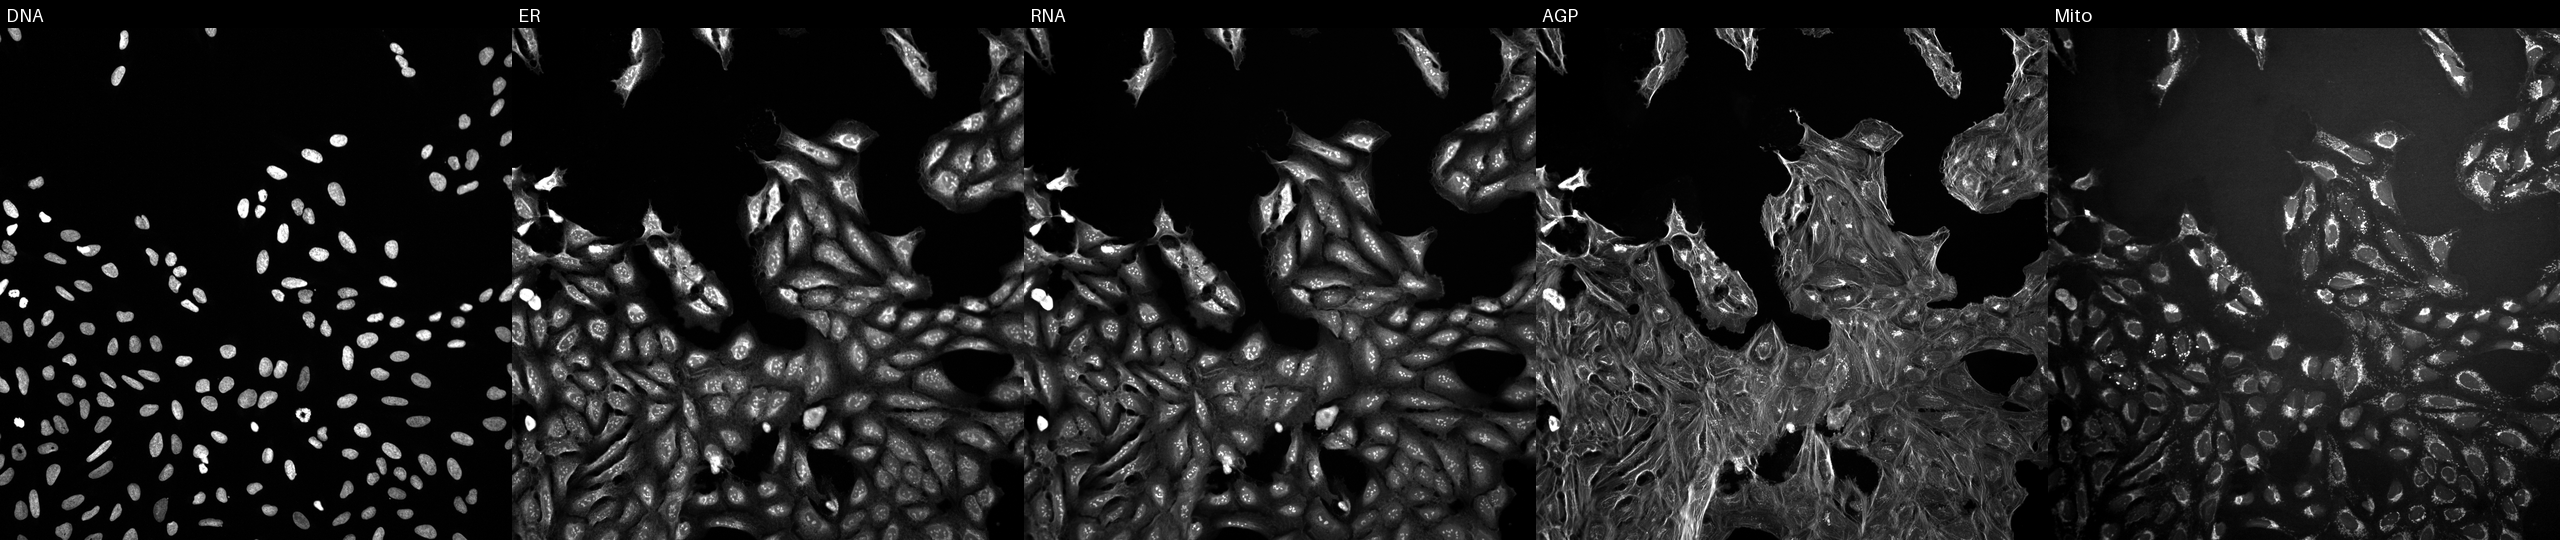
U2OS cells, Cell Painting assay, exposed to a small-molecule compound (InChIKey MVCQKIKWYUURMU-UHFFFAOYSA-N). Panels show, left to right, DNA, ER, RNA, AGP, and Mito. Each panel is percentile-stretched 16-bit fluorescence.